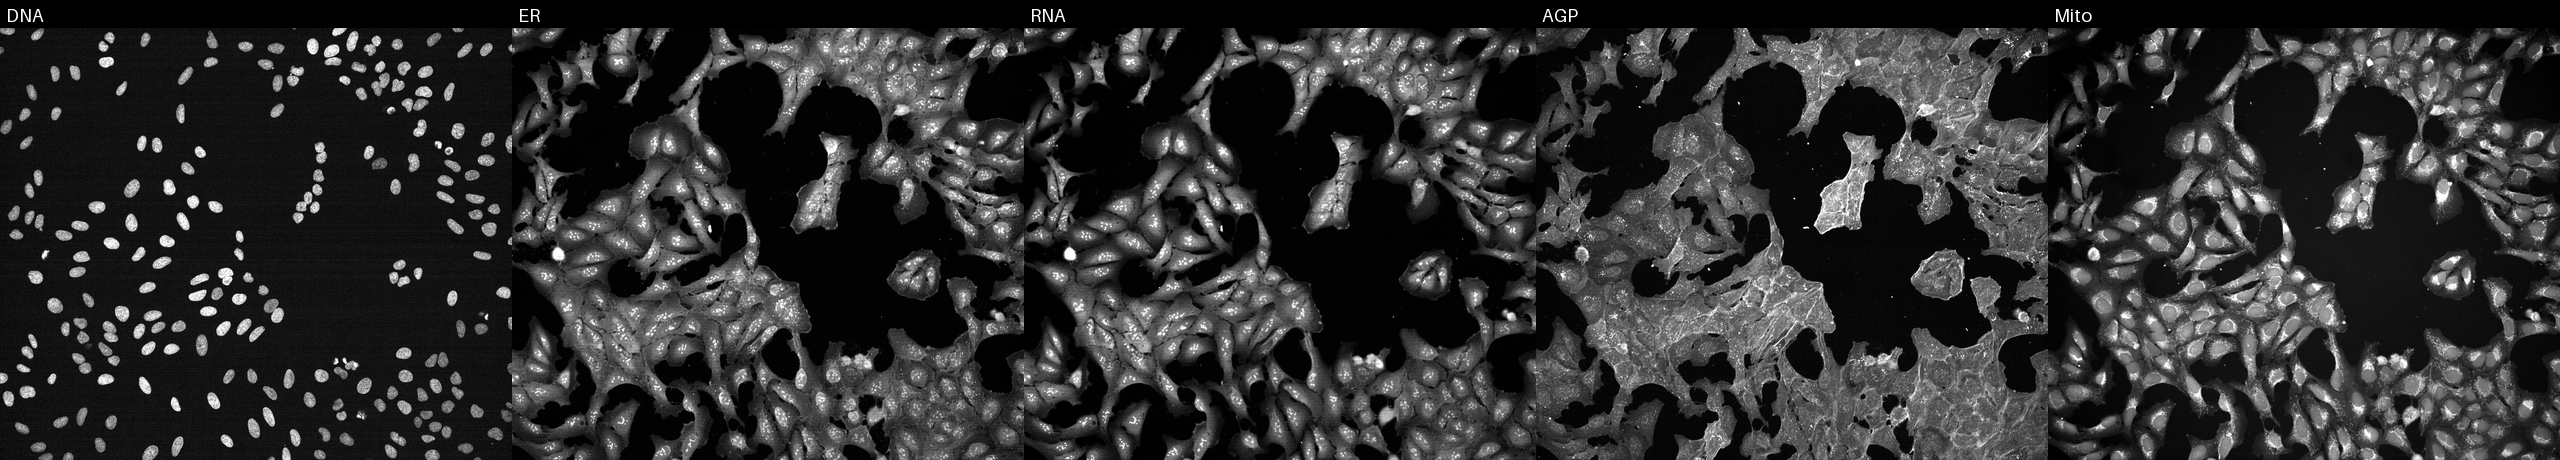
This image strip shows the five Cell Painting channels for a single field of U2OS cells treated with a small-molecule compound (InChIKey NMUSYJAQQFHJEW-UHFFFAOYSA-N) [SMILES: N=c1ncn(C2OC(CO)C(O)C2O)c(=O)[nH]1]. The five panels, left to right, show Hoechst 33342, concanavalin A, SYTO 14, phalloidin and WGA, MitoTracker.